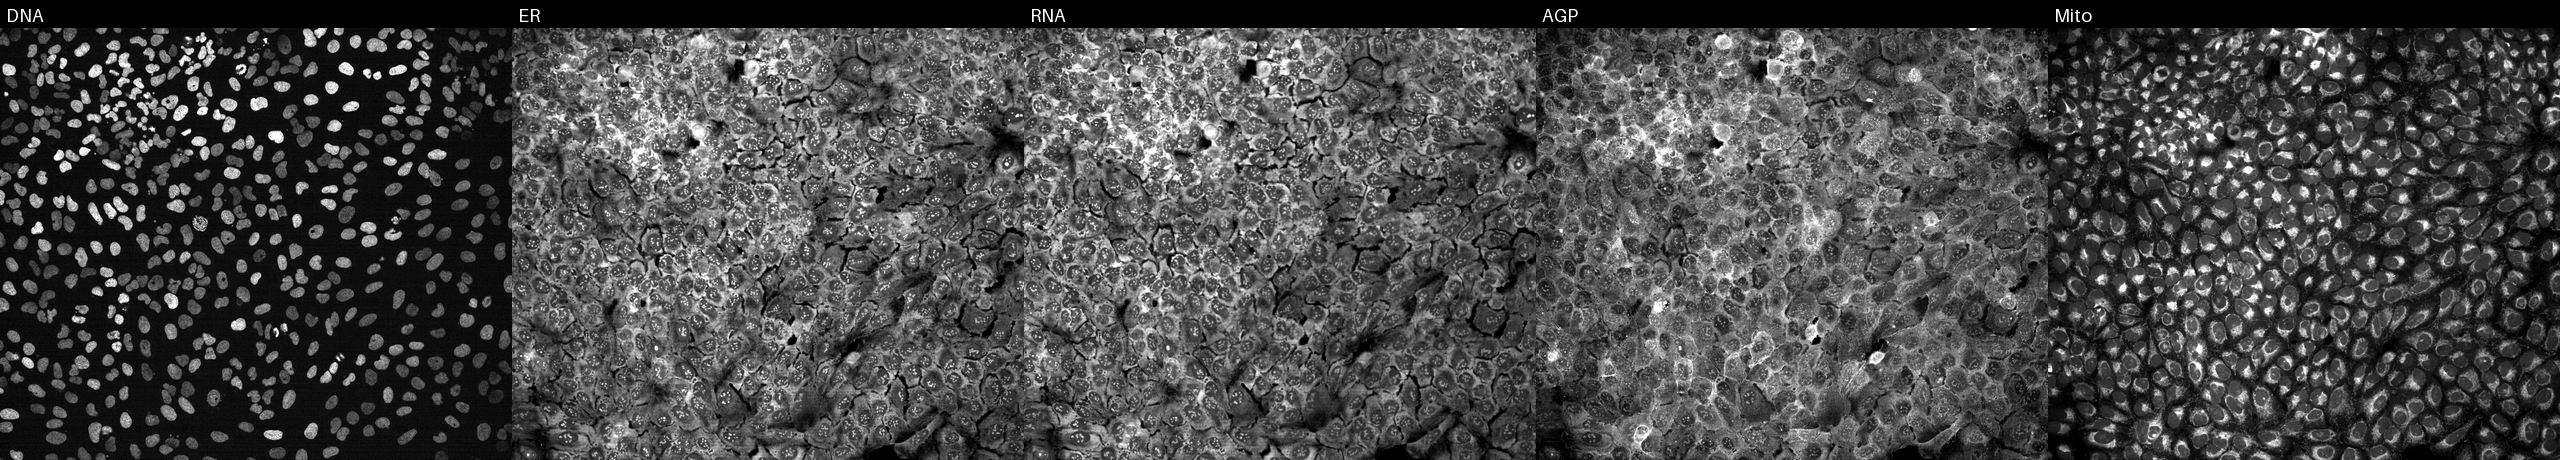
Five-channel Cell Painting image of U2OS cells CRISPR-edited to disrupt CD247 (JUMP id JCP2022_801150). Channels (left→right): DNA (nuclei); ER (endoplasmic reticulum); RNA (nucleoli and cytoplasmic RNA); AGP (actin cytoskeleton, Golgi, and plasma membrane); Mito (mitochondria).